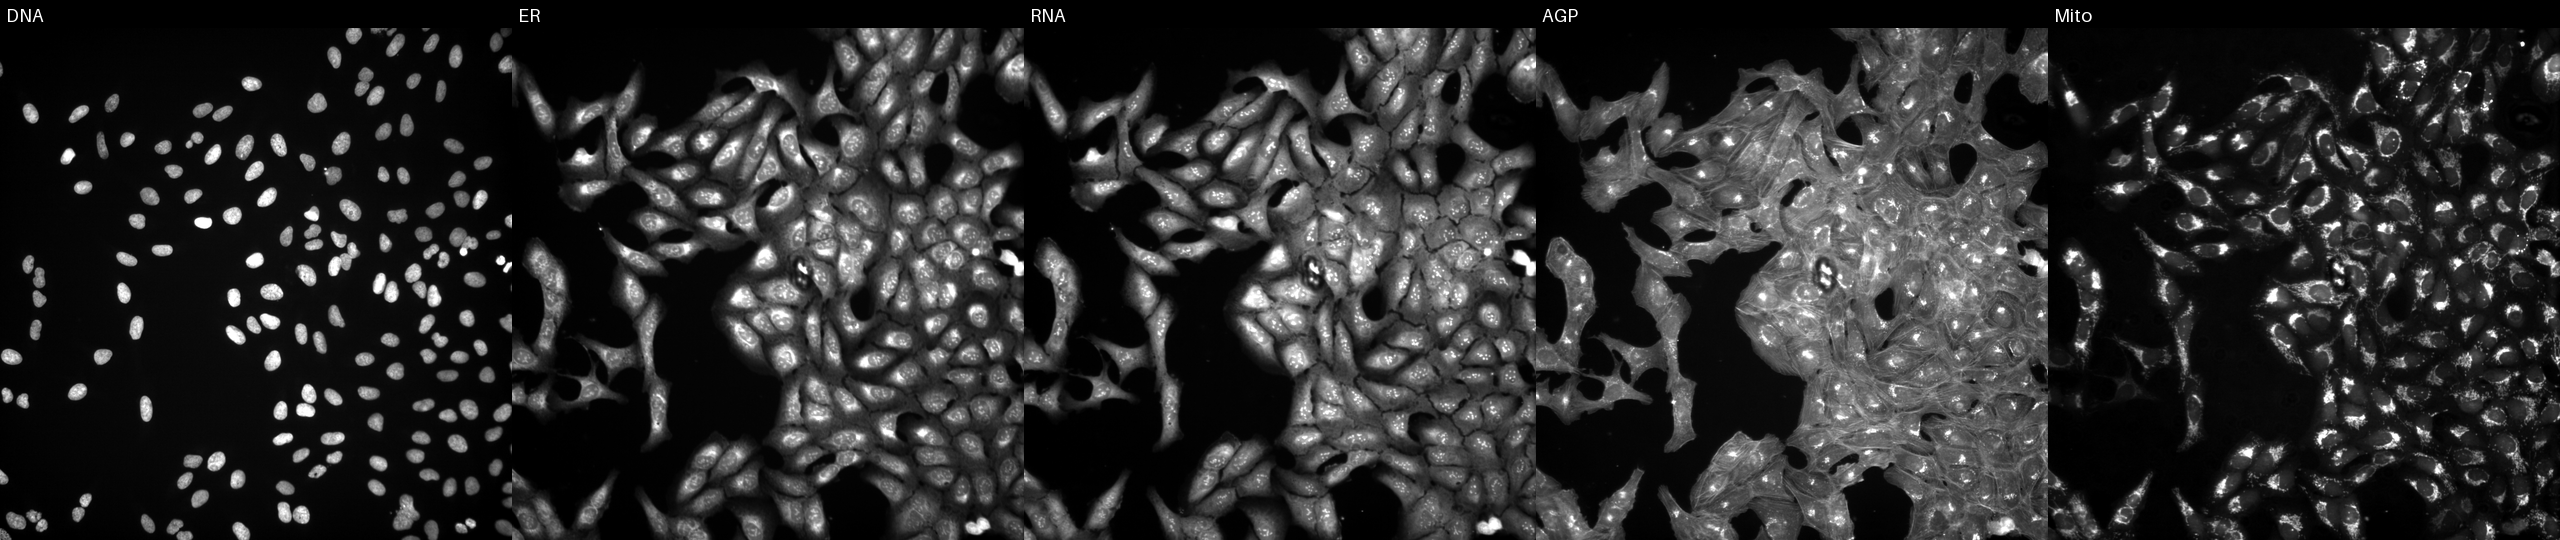
U2OS cells, Cell Painting assay, treated with a small-molecule compound (InChIKey GWWUZDCAEUINOC-UHFFFAOYSA-N) (JUMP id JCP2022_028295). From left to right: DNA, ER, RNA, AGP, and Mito. Each panel is percentile-stretched 16-bit fluorescence.